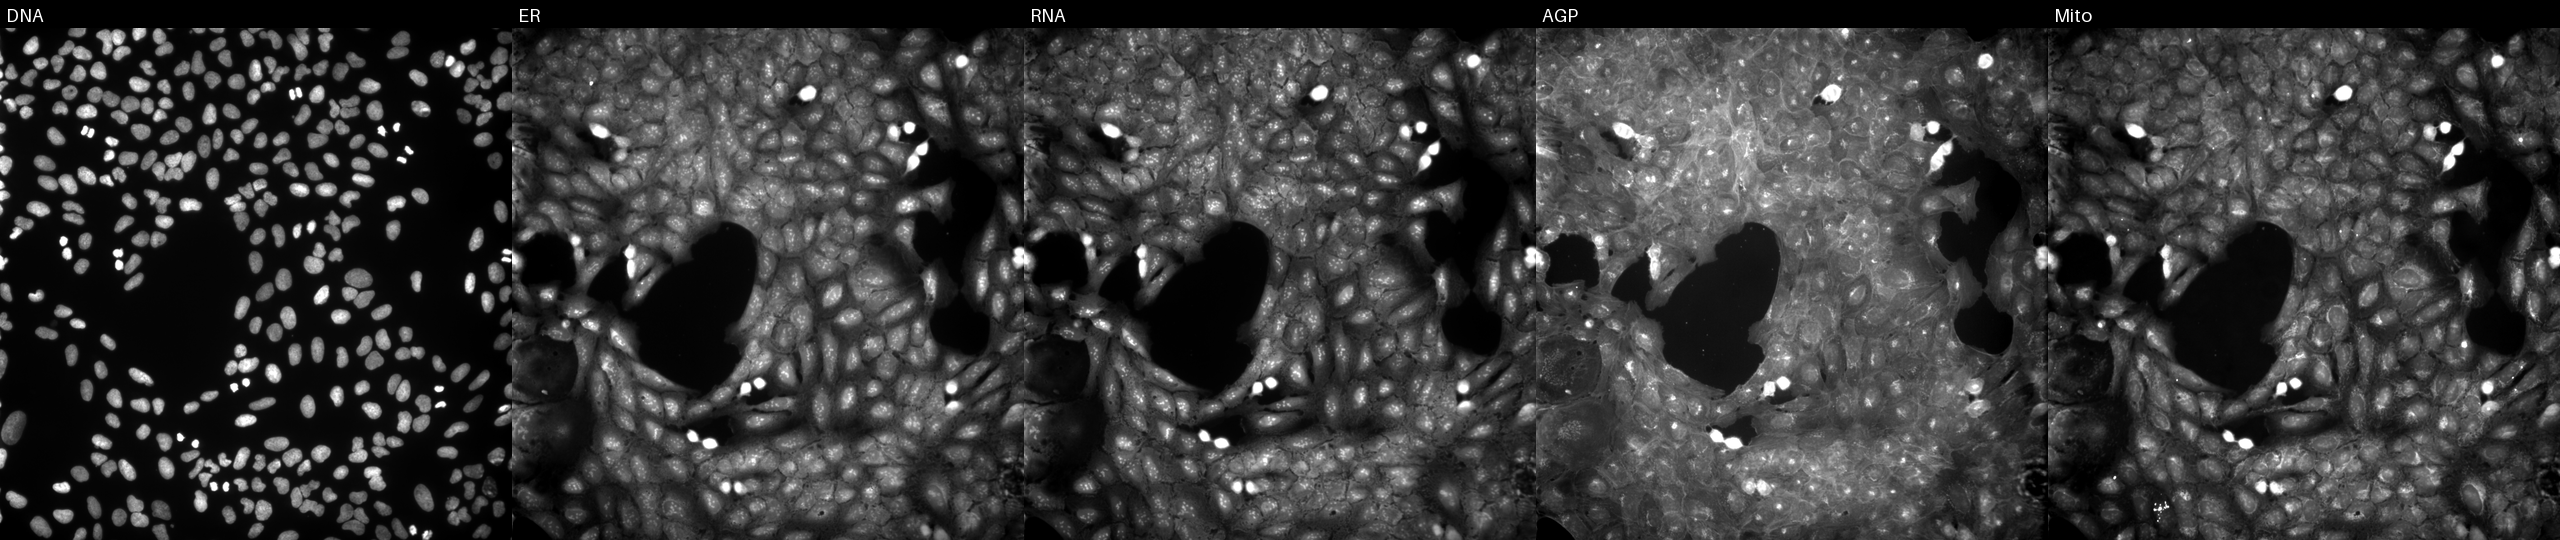
Five-channel Cell Painting image of U2OS cells exposed to a small-molecule compound (InChIKey UQEXAMAGTUGRSM-UHFFFAOYSA-N) [SMILES: O=C(Oc1cccc(C(=S)N2CCOCC2)c1)c1ccc([N+](=O)[O-])cc1] (JUMP id JCP2022_090826). Panels show, left to right, Hoechst 33342, concanavalin A, SYTO 14, phalloidin and WGA, MitoTracker.